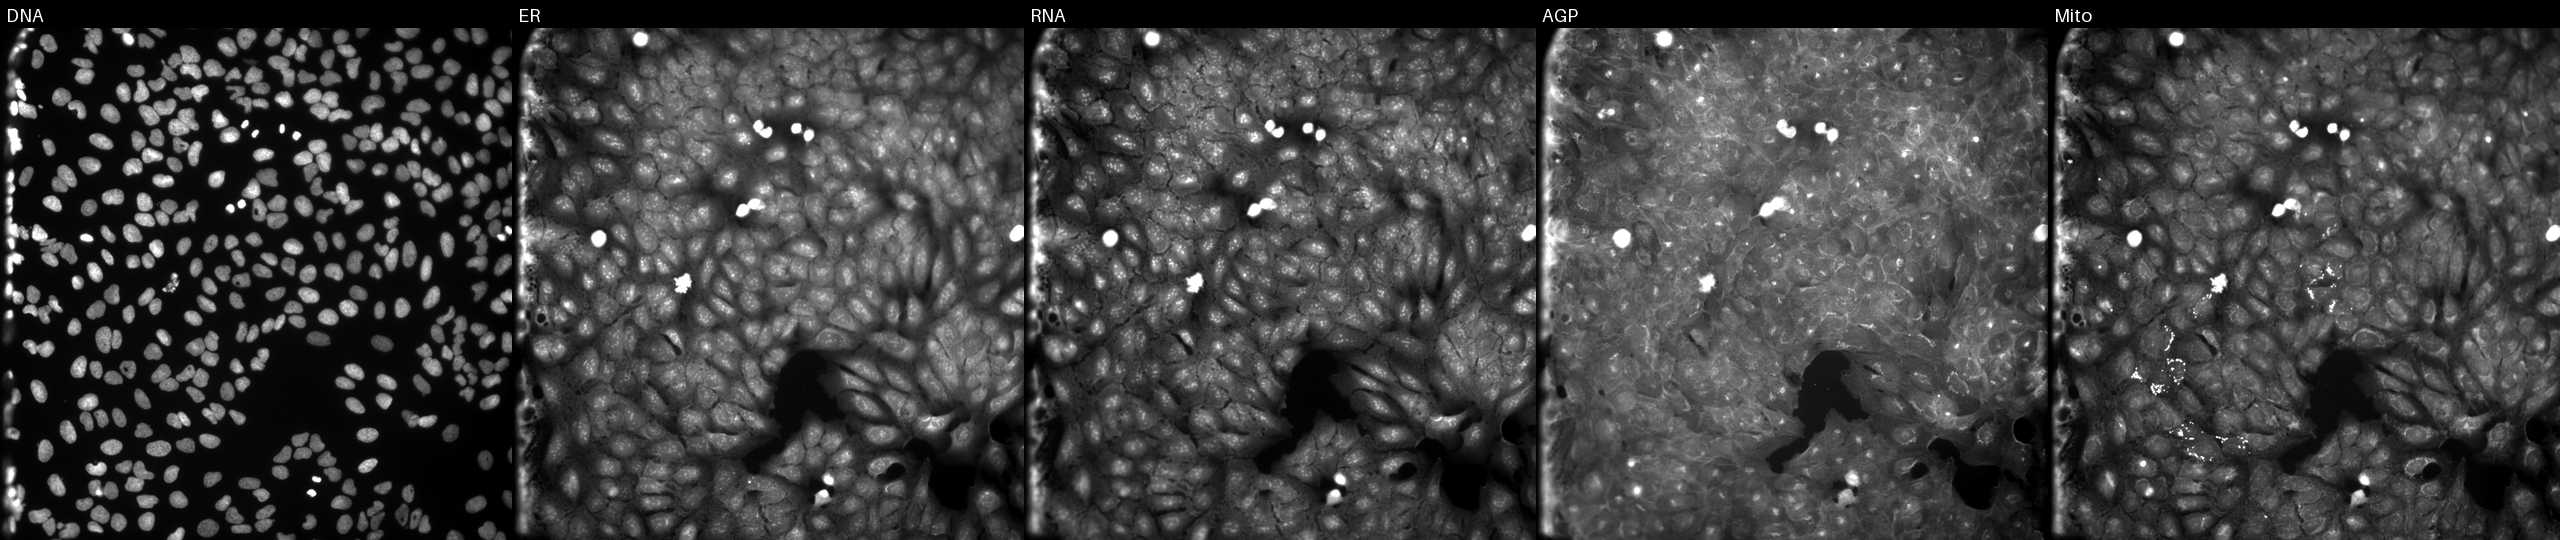
Channels (left→right): DNA (nuclei); ER (endoplasmic reticulum); RNA (nucleoli and cytoplasmic RNA); AGP (actin cytoskeleton, Golgi, and plasma membrane); Mito (mitochondria). U2OS osteosarcoma cells treated with a small-molecule compound (InChIKey RRUDGEAOXYTWMH-UHFFFAOYSA-N) (JUMP id JCP2022_080326). Cell Painting assay, JUMP-CP dataset. Source 9, plate GR00003382, well V07.